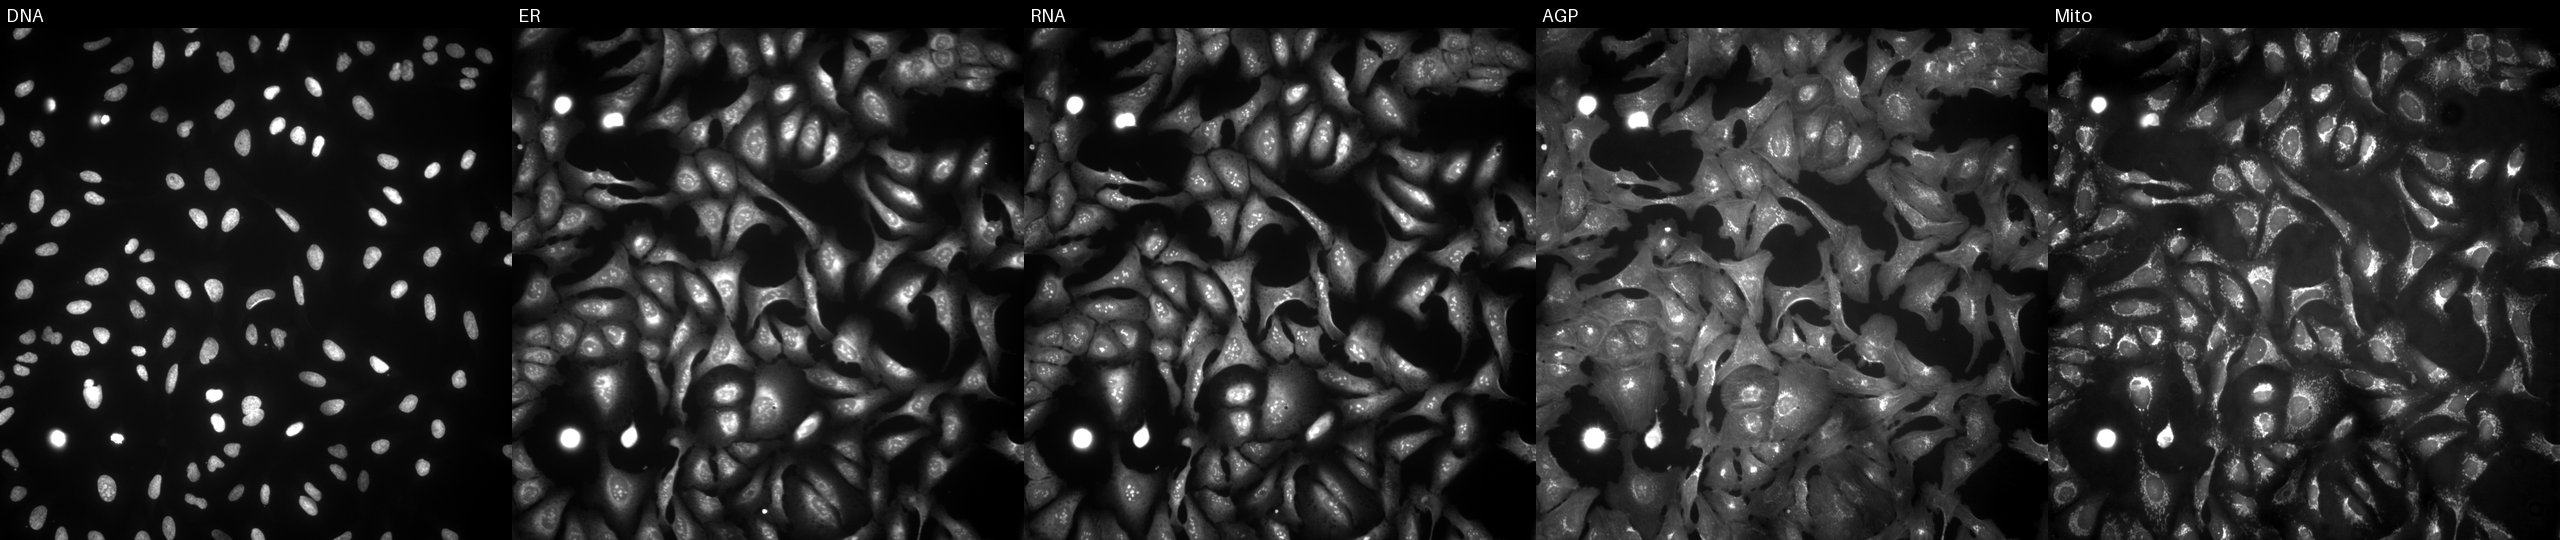
This image strip shows the five Cell Painting channels for a single field of U2OS cells transduced with an ORF construct for DENND10 (JUMP id JCP2022_908036). From left to right: DNA, ER, RNA, AGP, and Mito. Source 4, plate BR00123506, well K13.